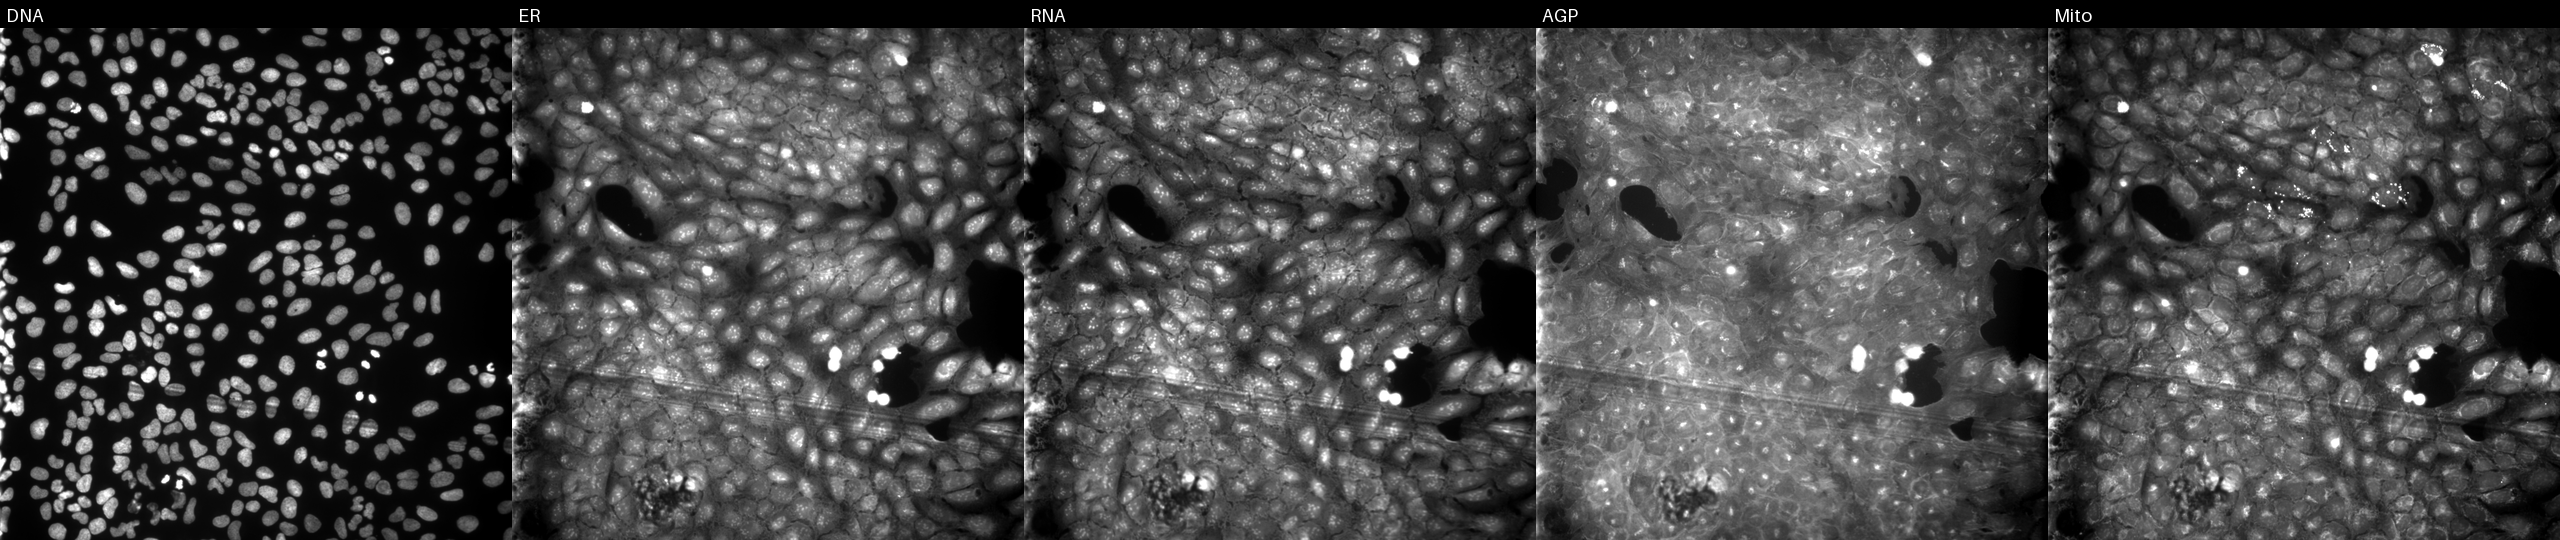
JUMP Cell Painting — COMPOUND plate. U2OS cells treated with a small-molecule compound (InChIKey ZWKRGWCDZVHOAF-UHFFFAOYSA-N) (JUMP id JCP2022_116114). The five panels, left to right, show Hoechst 33342, concanavalin A, SYTO 14, phalloidin and WGA, MitoTracker.